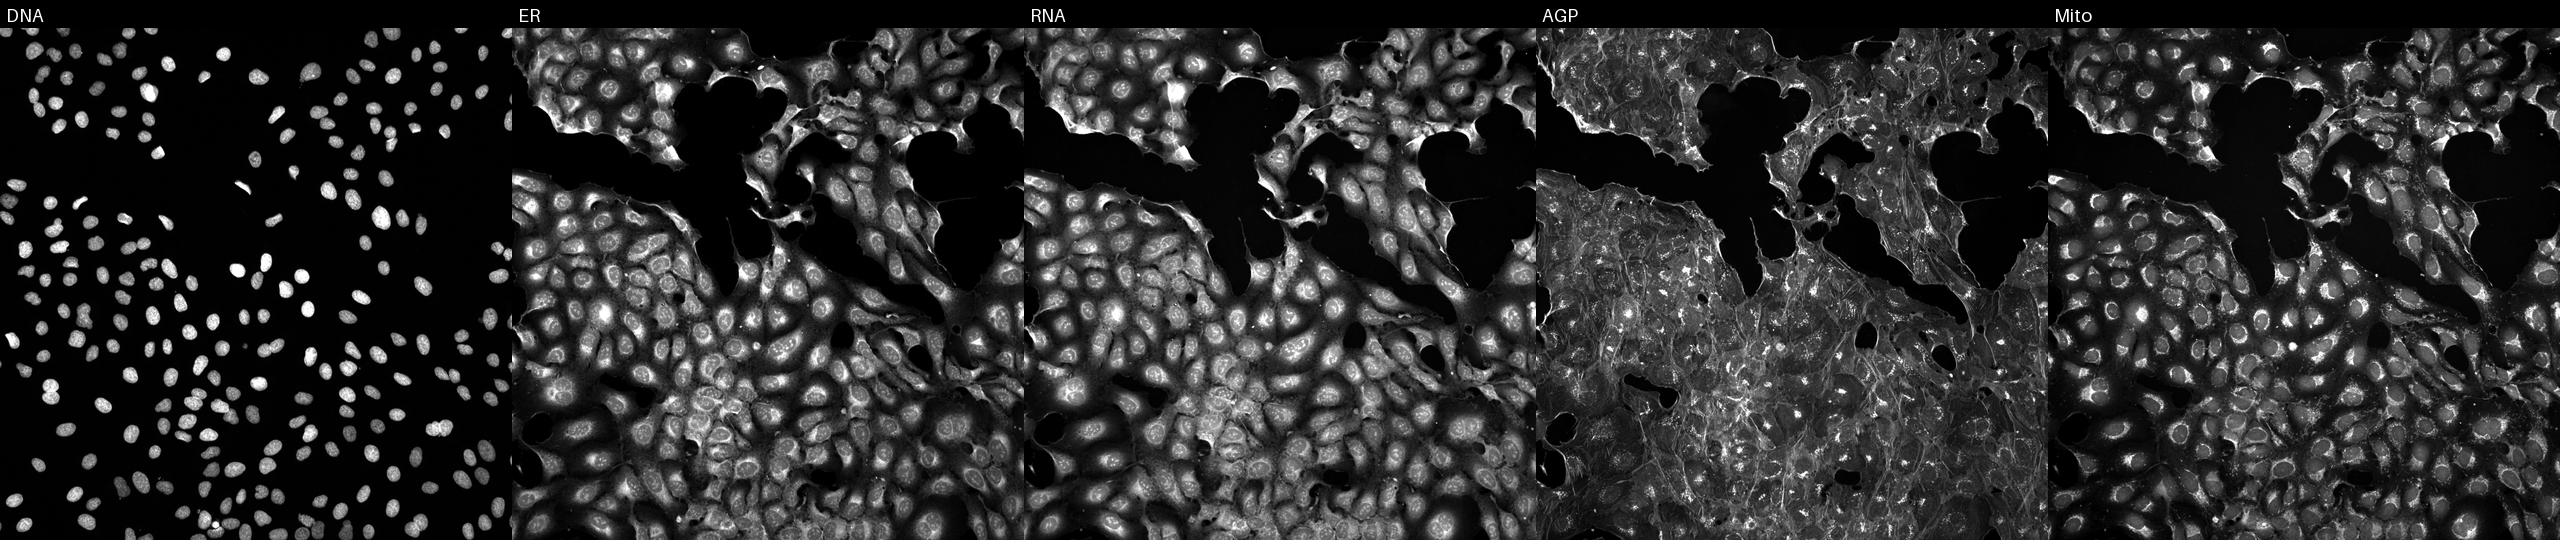
The five panels, left to right, show Hoechst 33342, concanavalin A, SYTO 14, phalloidin and WGA, MitoTracker. U2OS osteosarcoma cells treated with a small-molecule compound (InChIKey GDVRVPIXWXOKQO-UHFFFAOYSA-N) [SMILES: O=C(N=c1[nH]c(-c2ccncc2)cs1)NCc1cccc(O)c1]. Cell Painting assay, JUMP-CP dataset. Source 5, plate ACPJUM032, well E19.